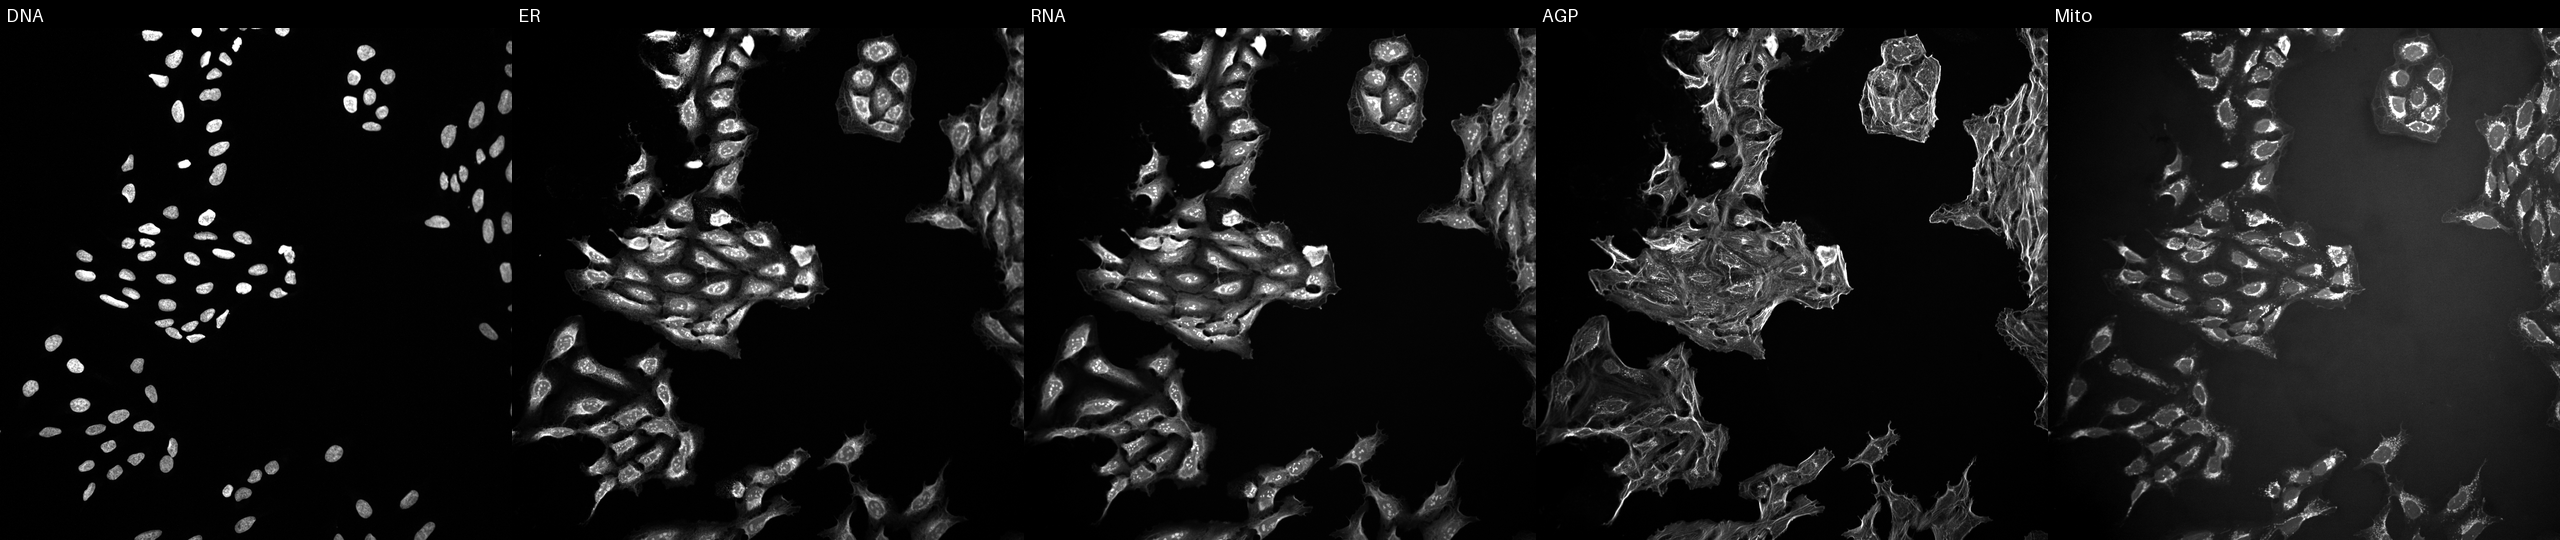
U2OS cells, Cell Painting assay, perturbed with a small-molecule compound (InChIKey LRRMQNGSYOUANY-UHFFFAOYSA-N). Panels show, left to right, DNA, ER, RNA, AGP, and Mito. Each panel is percentile-stretched 16-bit fluorescence. Source 10, plate Dest210727-153003, well K19.